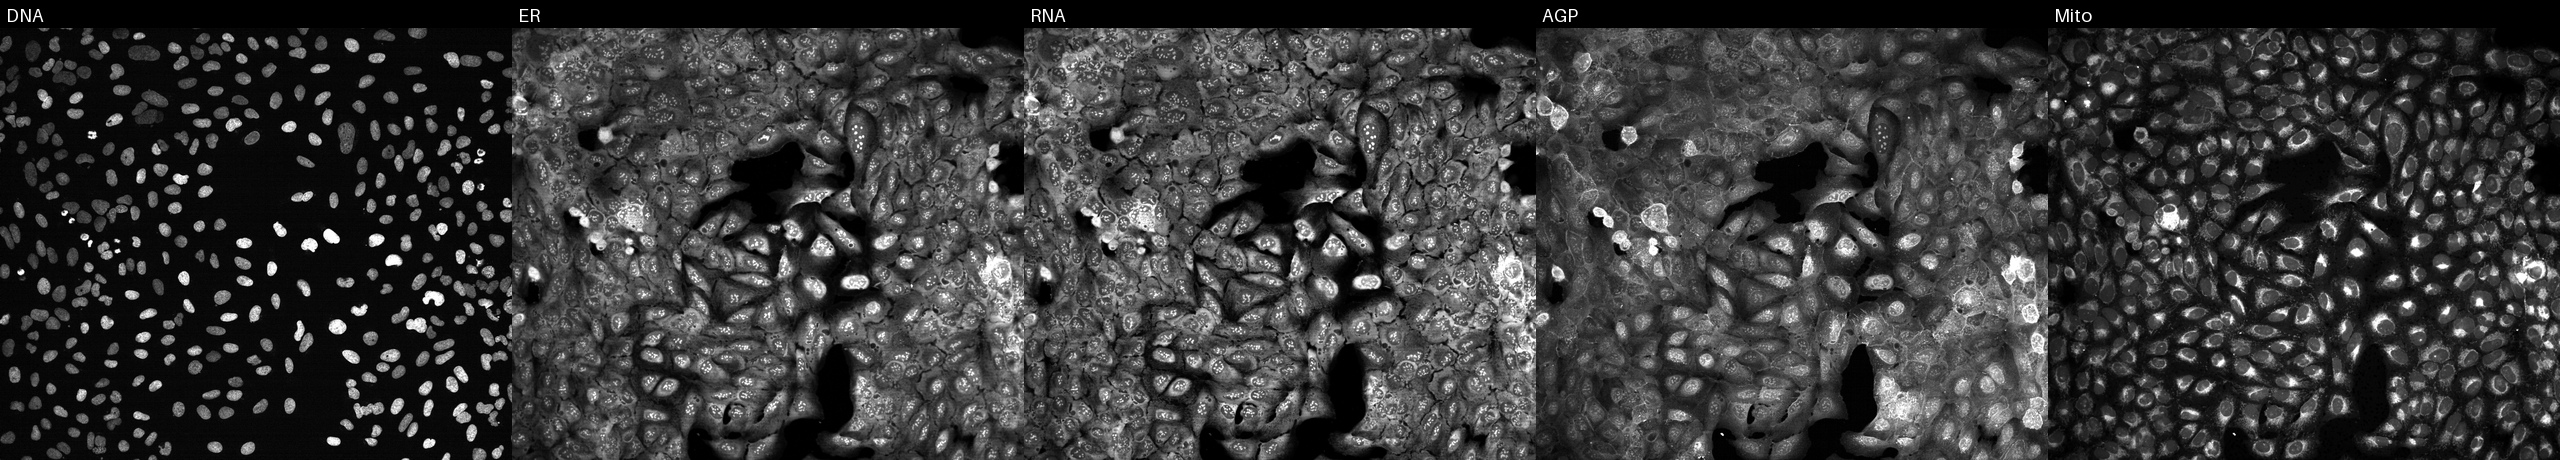
JUMP Cell Painting — CRISPR plate. U2OS cells following CRISPR knockout of SLC12A2 (JUMP id JCP2022_806366). From left to right: DNA (nuclei); ER (endoplasmic reticulum); RNA (nucleoli and cytoplasmic RNA); AGP (actin cytoskeleton, Golgi, and plasma membrane); Mito (mitochondria).